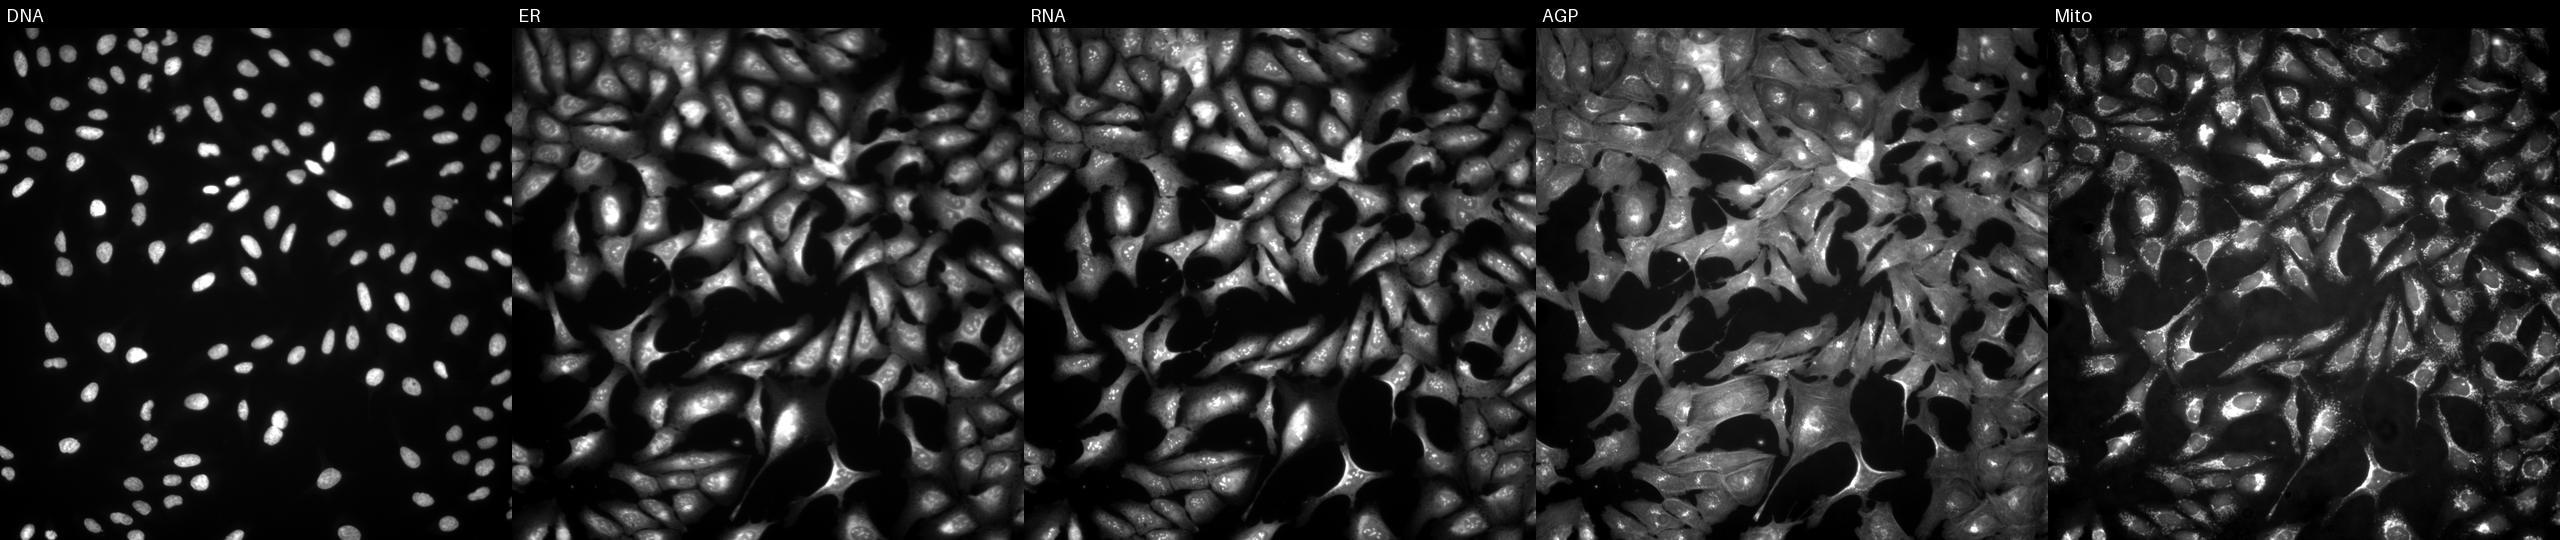
From left to right: DNA (nuclei); ER (endoplasmic reticulum); RNA (nucleoli and cytoplasmic RNA); AGP (actin cytoskeleton, Golgi, and plasma membrane); Mito (mitochondria). U2OS osteosarcoma cells with ZDHHC9 overexpressed (ORF). Cell Painting assay, JUMP-CP dataset.